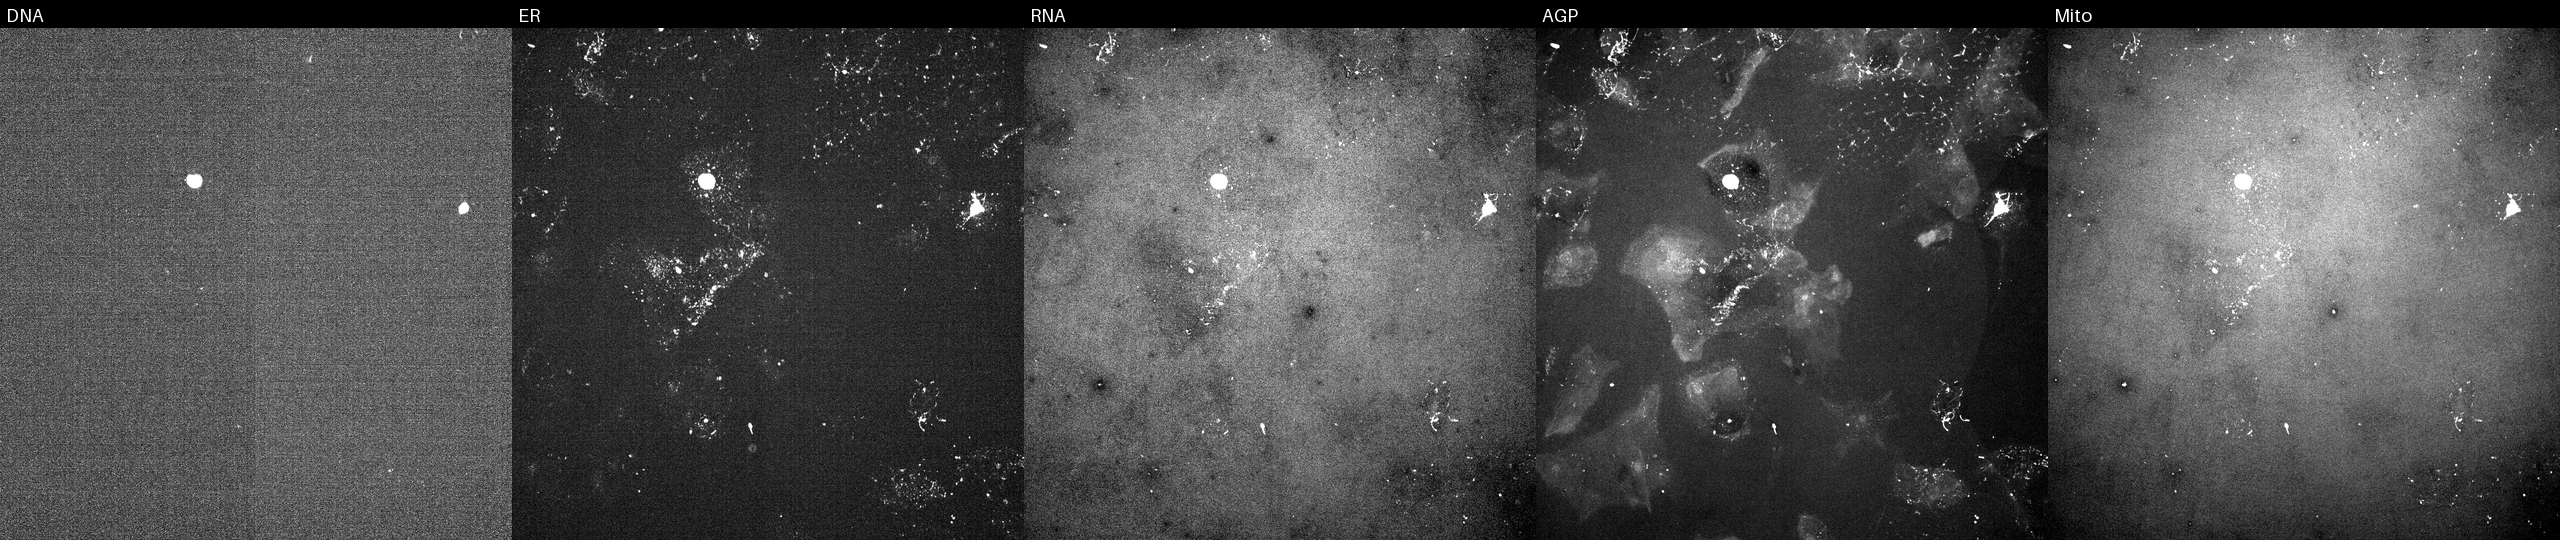
JUMP Cell Painting — TARGET2 plate. U2OS cells perturbed with a small-molecule compound (InChIKey IAYGCINLNONXHY-UHFFFAOYSA-N). Channels (left→right): DNA, ER, RNA, AGP, and Mito. Source 5, plate ACPJUM012, well F22.